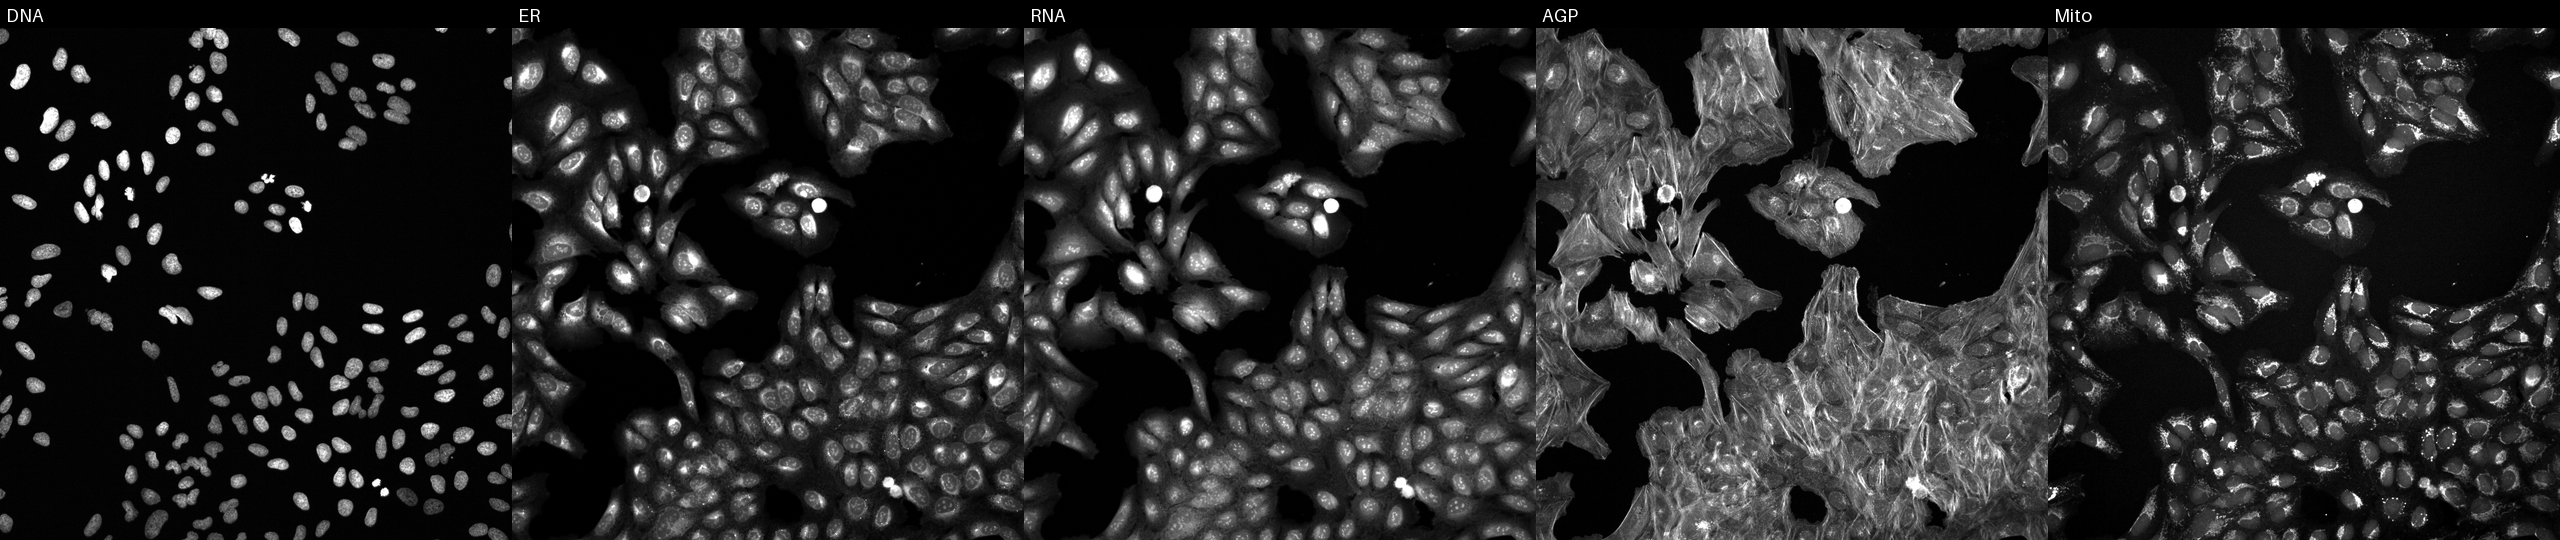
Panels show, left to right, DNA (nuclei); ER (endoplasmic reticulum); RNA (nucleoli and cytoplasmic RNA); AGP (actin cytoskeleton, Golgi, and plasma membrane); Mito (mitochondria). U2OS osteosarcoma cells perturbed with a small-molecule compound. Cell Painting assay, JUMP-CP dataset.